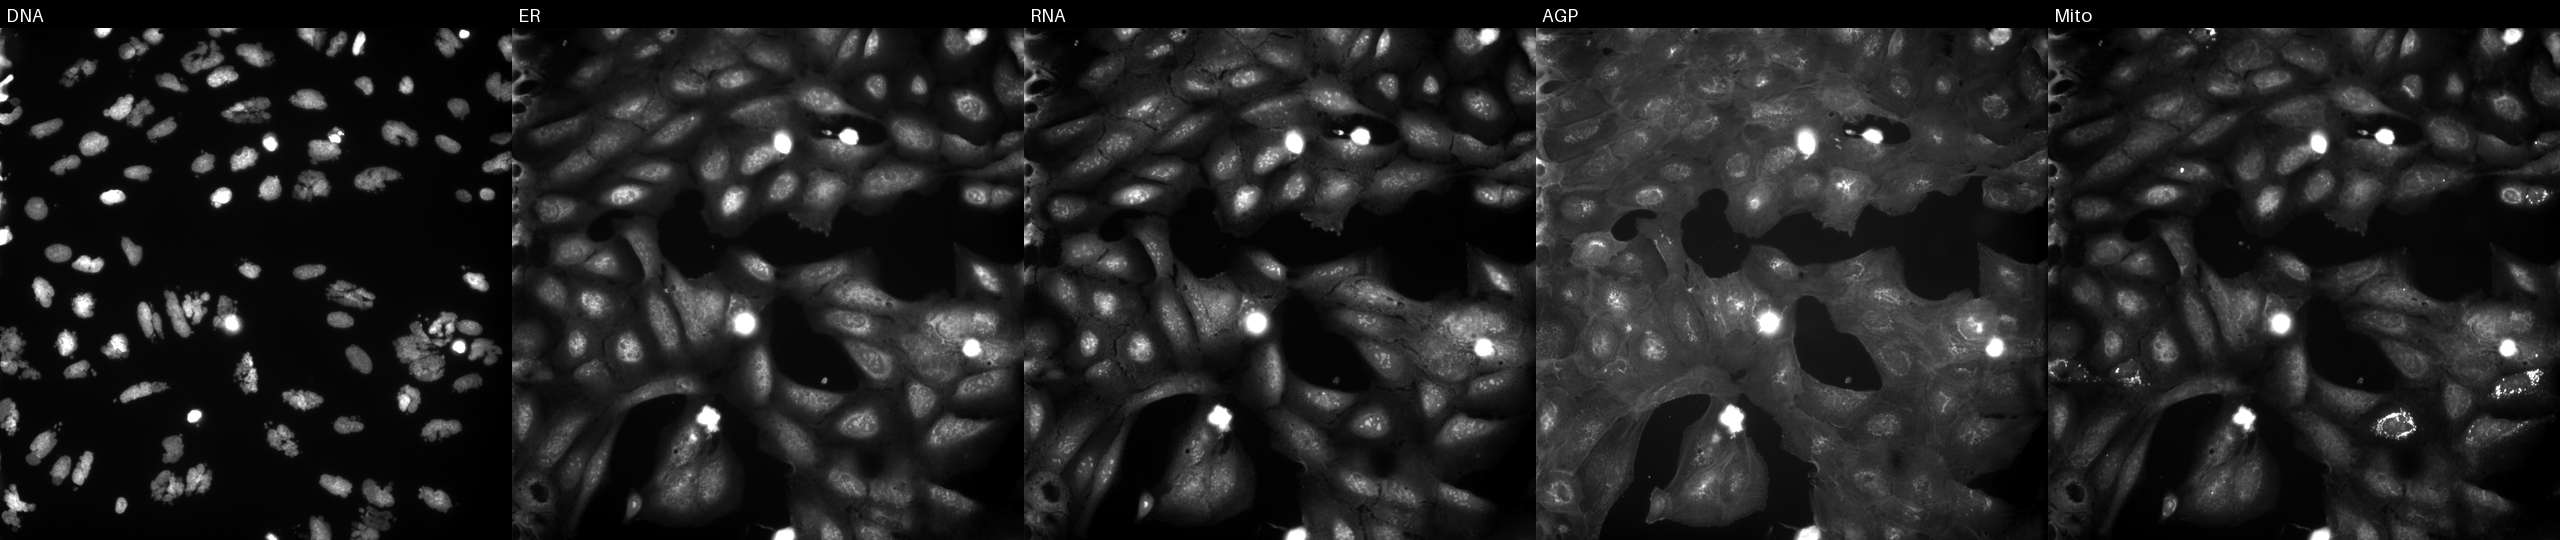
JUMP Cell Painting — COMPOUND plate. U2OS cells exposed to the positive-control compound AMG900. Panels show, left to right, DNA, ER, RNA, AGP, and Mito.